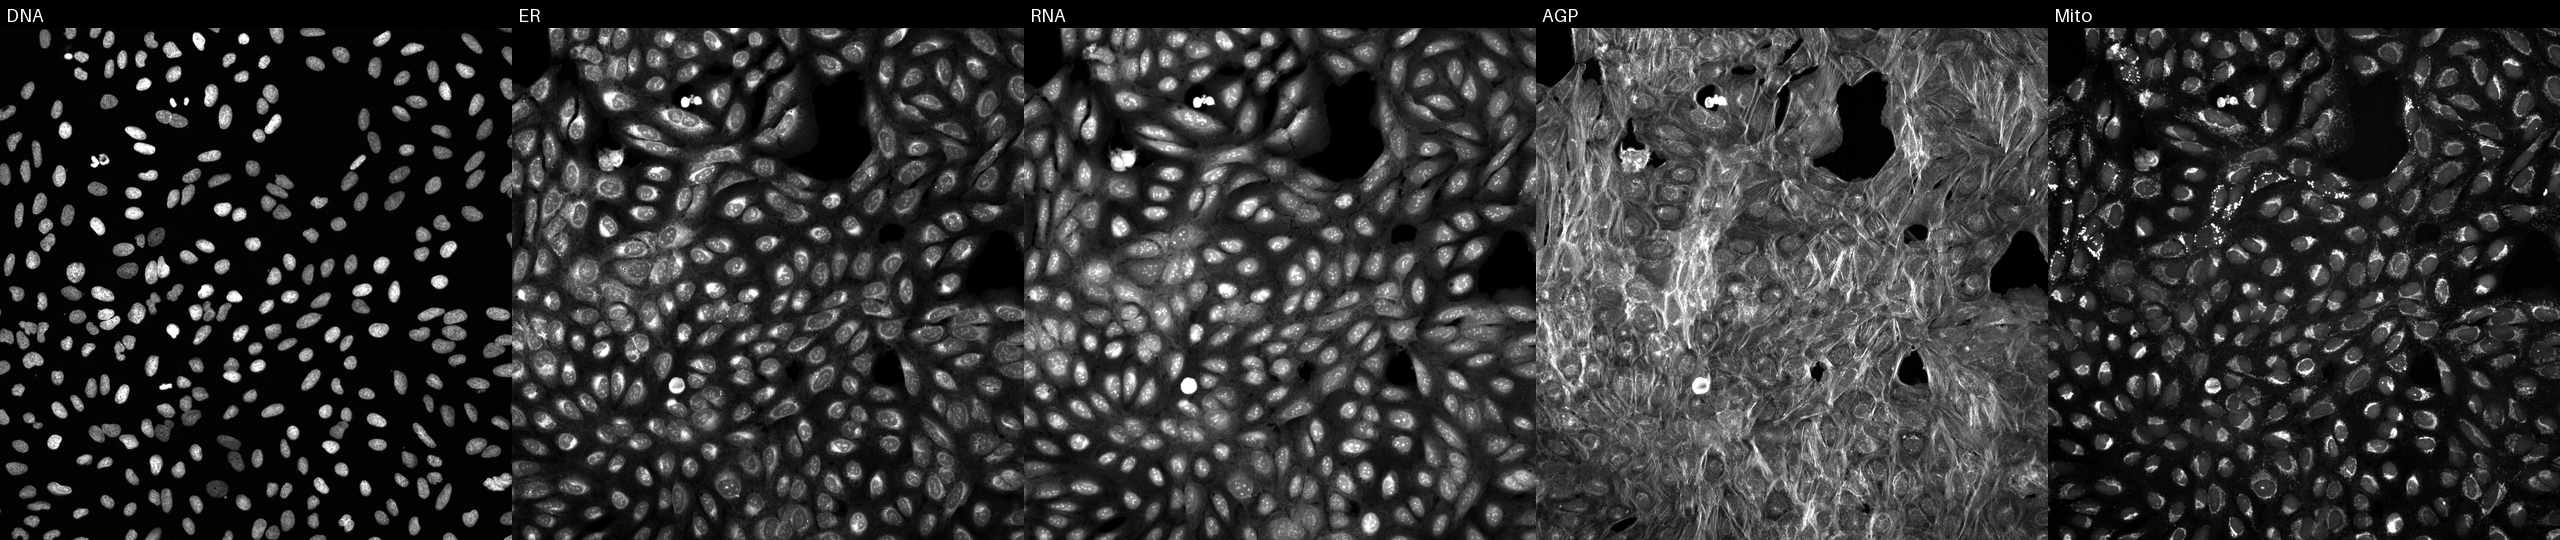
High-content fluorescence microscopy (Cell Painting). Cell line: U2OS. Perturbation: exposed to a small-molecule compound (InChIKey XGQJAHDAYAUWTG-UHFFFAOYSA-N) (JUMP id JCP2022_103526). From left to right: DNA, ER, RNA, AGP, and Mito.